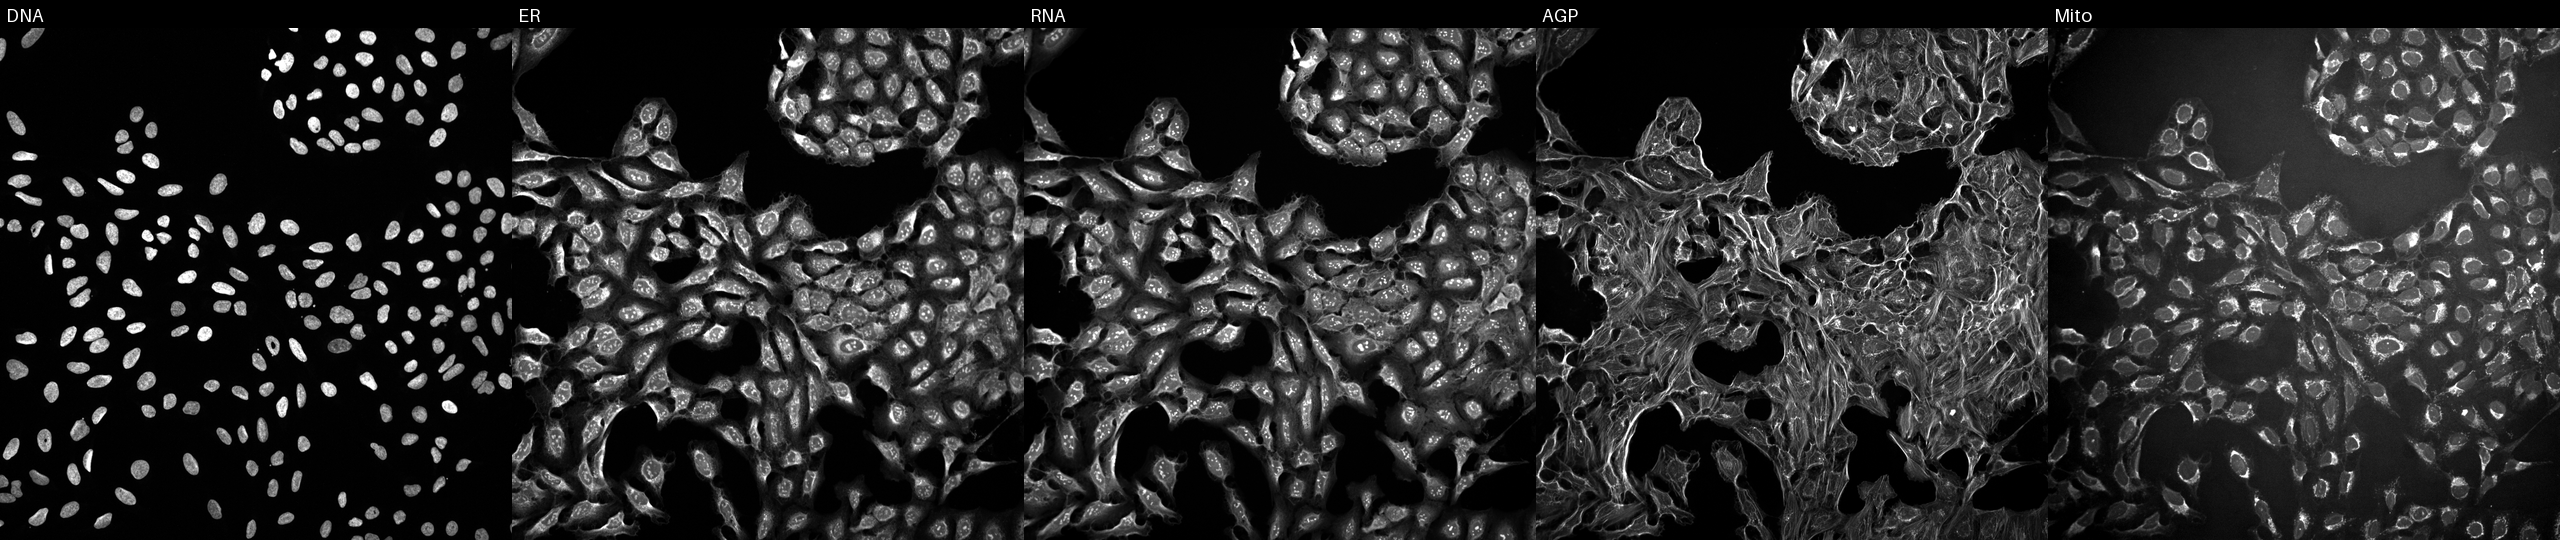
JUMP Cell Painting — TARGET2 plate. U2OS cells perturbed with a small-molecule compound (InChIKey NOIIUHRQUVNIDD-UHFFFAOYSA-N). From left to right: DNA, ER, RNA, AGP, and Mito.